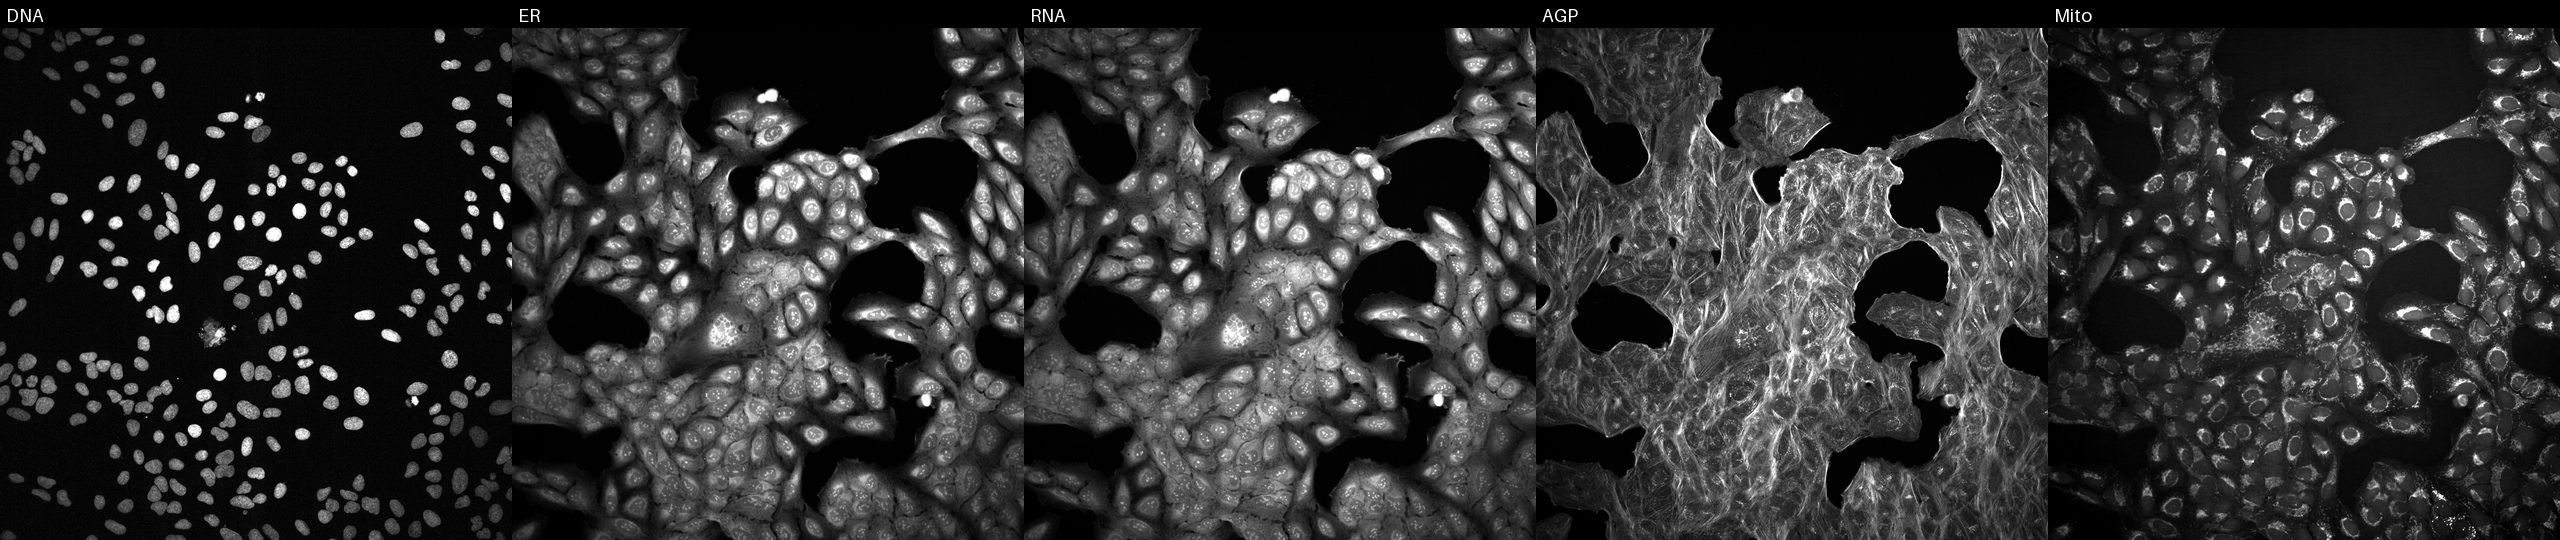
High-content fluorescence microscopy (Cell Painting). Cell line: U2OS. Perturbation: with an unidentified perturbation (not annotated in JUMP metadata). Channels (left→right): DNA, ER, RNA, AGP, and Mito.